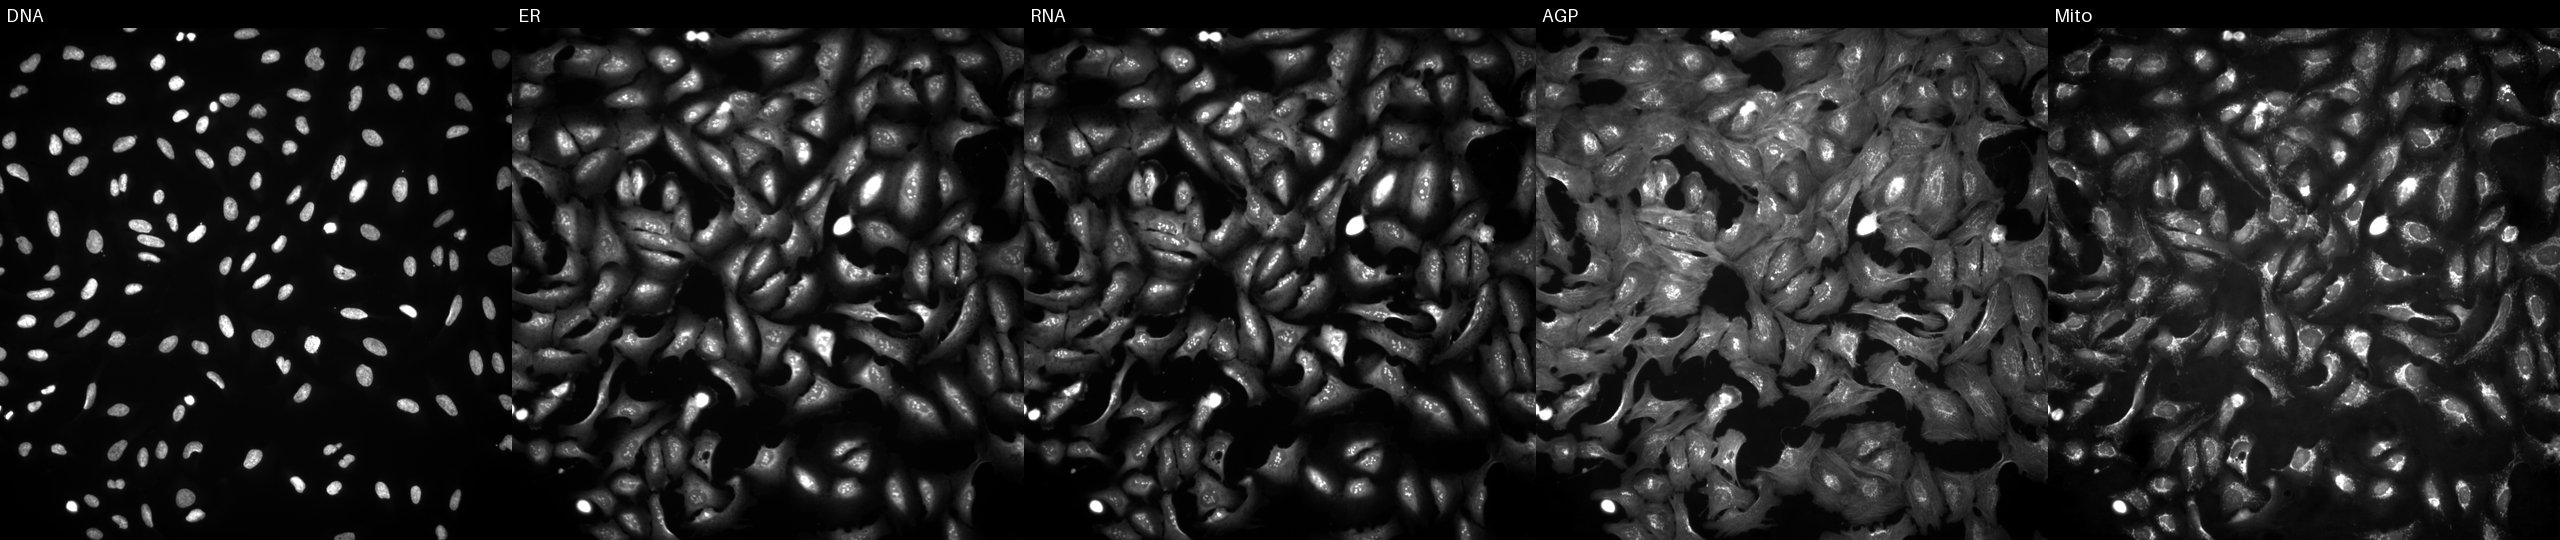
Panels show, left to right, DNA, ER, RNA, AGP, and Mito. U2OS osteosarcoma cells overexpressing H2BC9 via ORF transduction (JUMP id JCP2022_901772). Cell Painting assay, JUMP-CP dataset. Source 4, plate BR00124784, well L09.